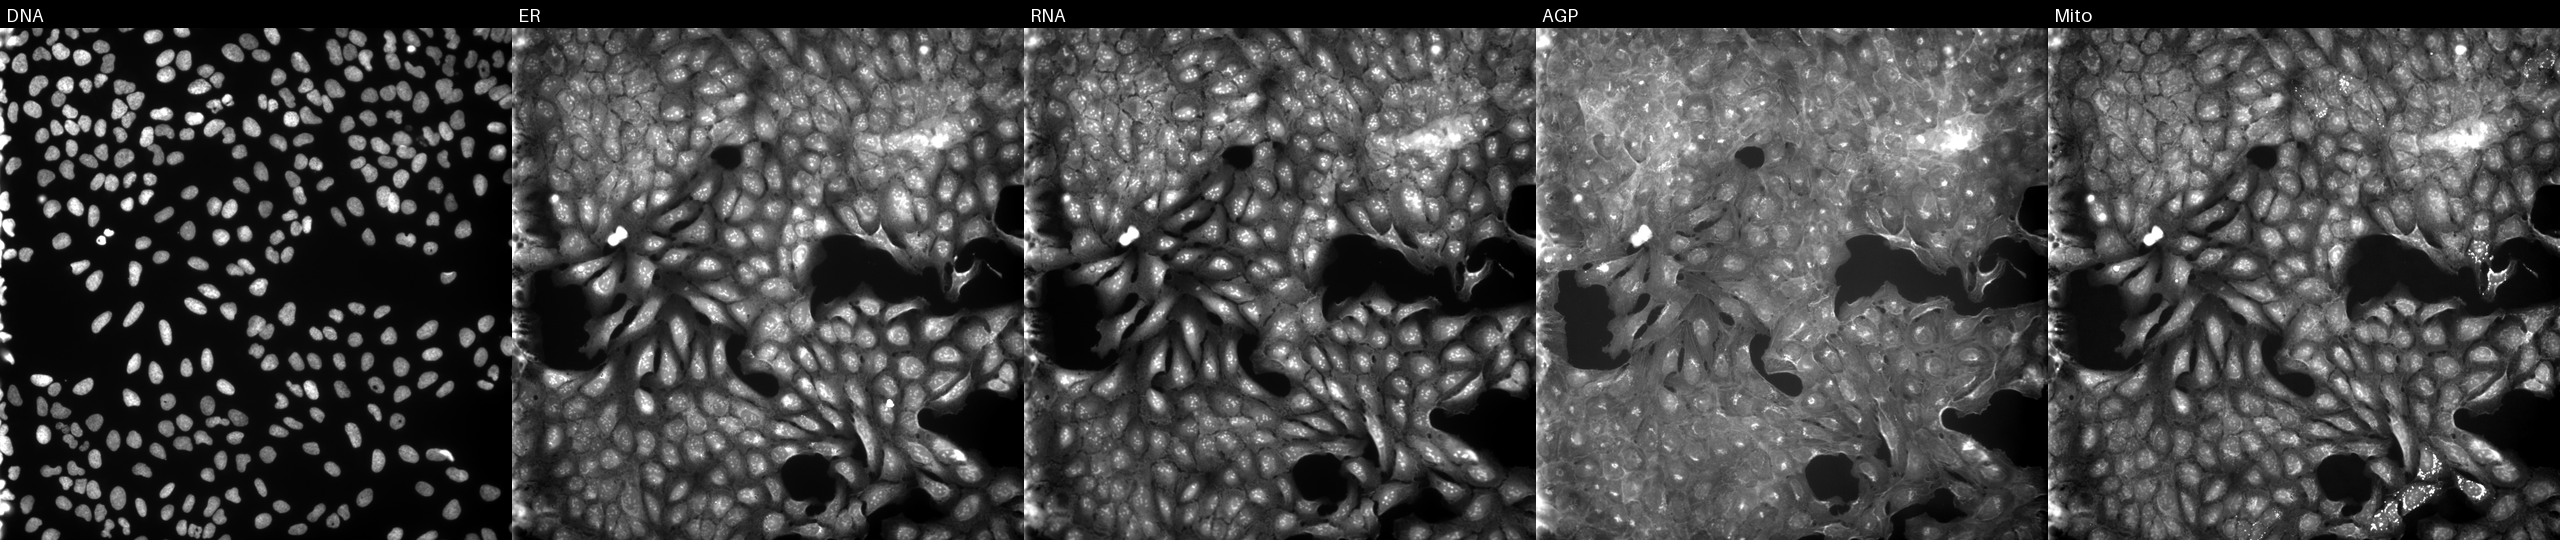
Five-channel Cell Painting image of U2OS cells exposed to a small-molecule compound (InChIKey VGHUNHMCOJGJSJ-UHFFFAOYSA-N). From left to right: DNA (nuclei); ER (endoplasmic reticulum); RNA (nucleoli and cytoplasmic RNA); AGP (actin cytoskeleton, Golgi, and plasma membrane); Mito (mitochondria). Source 9, plate GR00003381, well K16.